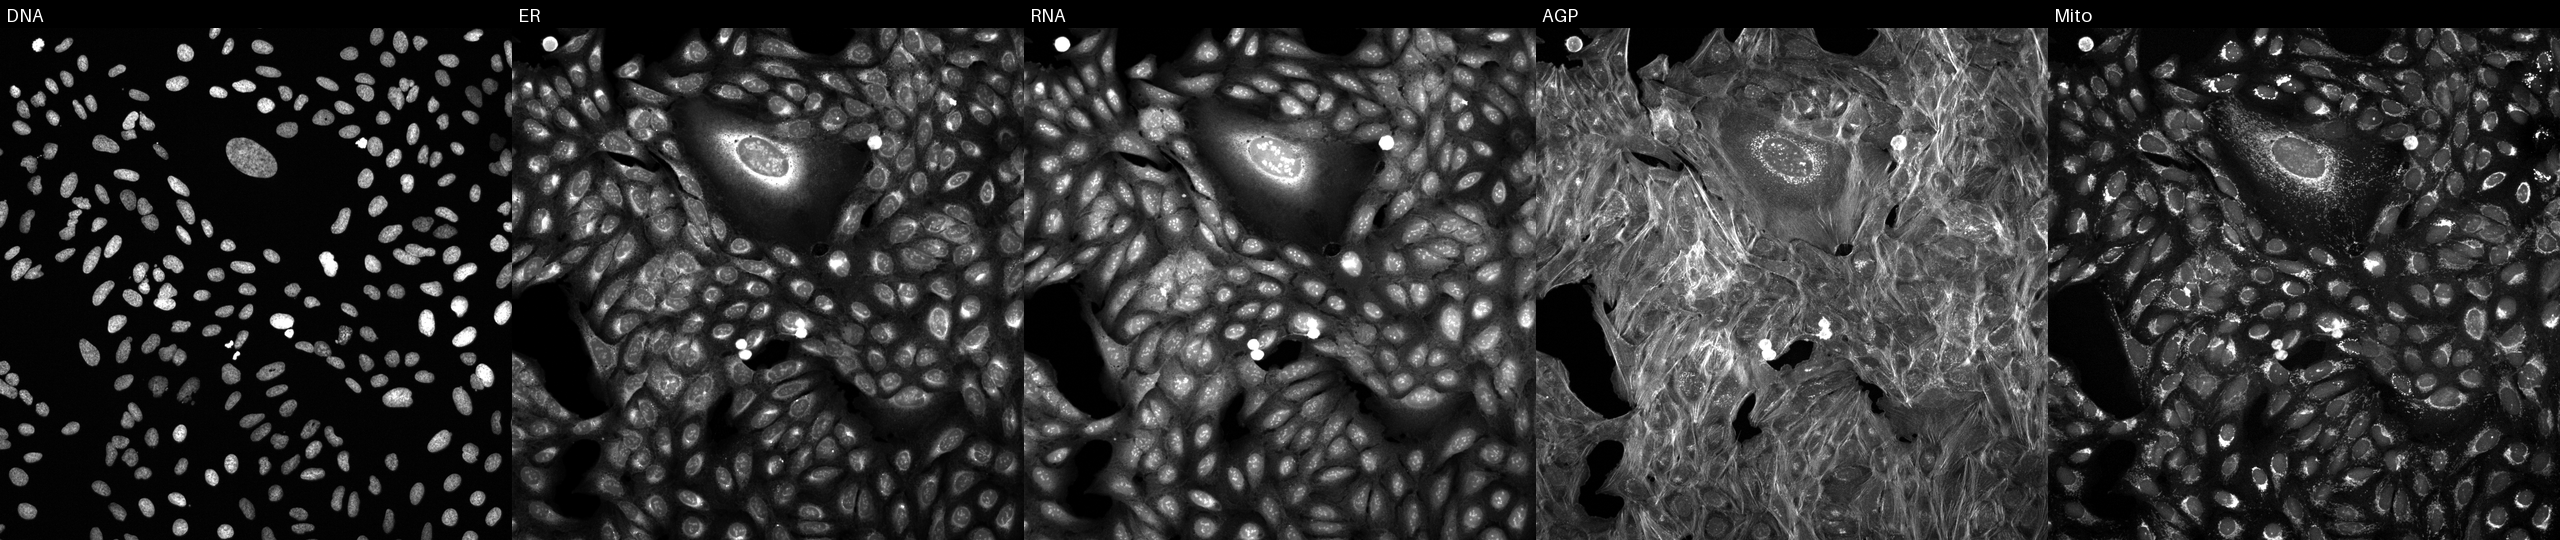
JUMP Cell Painting — COMPOUND plate. U2OS cells perturbed with a small-molecule compound (InChIKey KRQKAZYAIHRIBQ-UHFFFAOYSA-N) (JUMP id JCP2022_046567). From left to right: Hoechst 33342, concanavalin A, SYTO 14, phalloidin and WGA, MitoTracker.